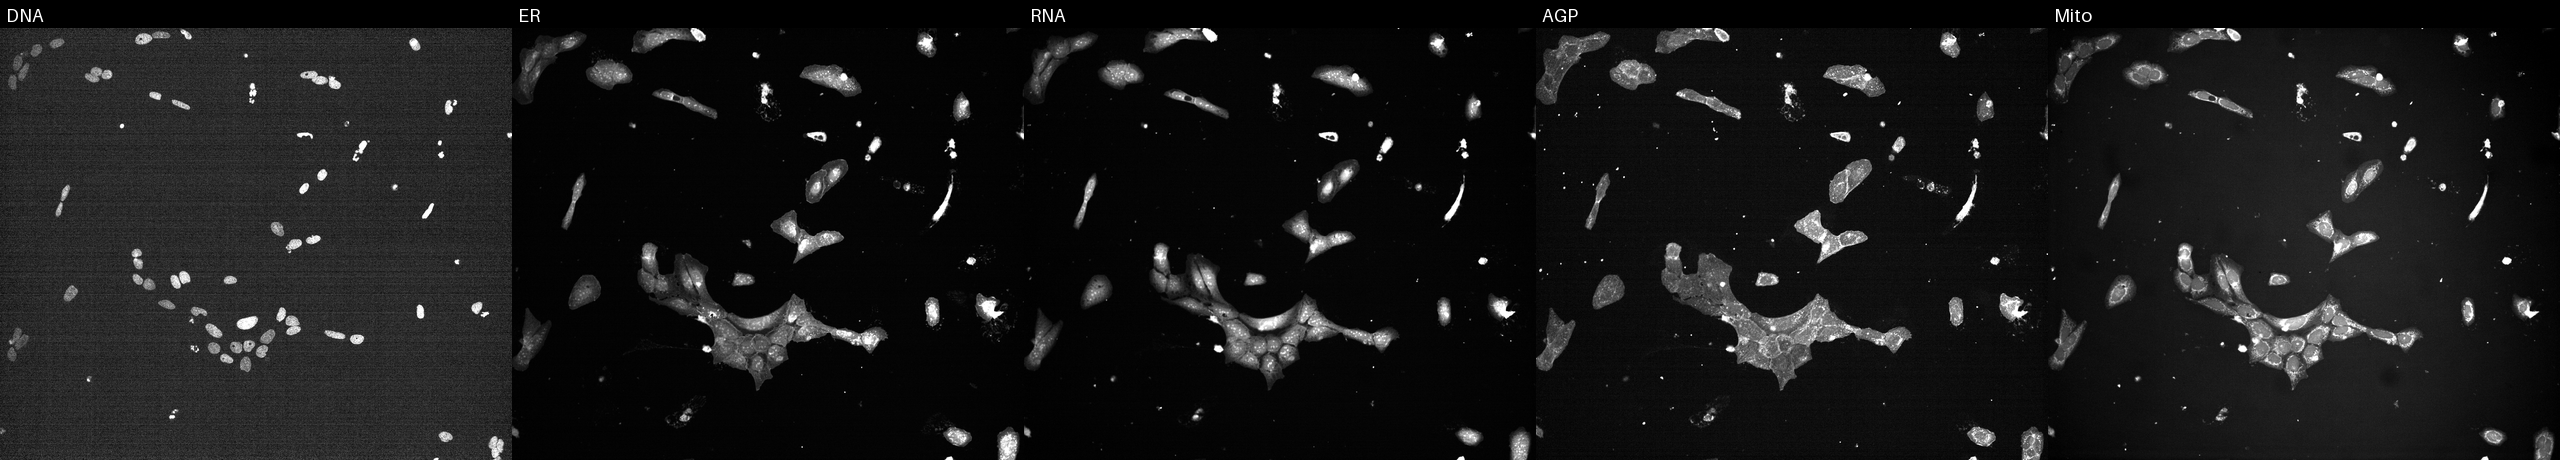
High-content fluorescence microscopy (Cell Painting). Cell line: U2OS. Perturbation: exposed to a small-molecule compound [SMILES: N=c1[nH]cnc2c1c(-c1cnc3[nH]ccc3c1)nn2C1CCCC1] (JUMP id JCP2022_061654). The five panels, left to right, show DNA (nuclei); ER (endoplasmic reticulum); RNA (nucleoli and cytoplasmic RNA); AGP (actin cytoskeleton, Golgi, and plasma membrane); Mito (mitochondria). Source 7, plate CP1-SC1-25, well B02.